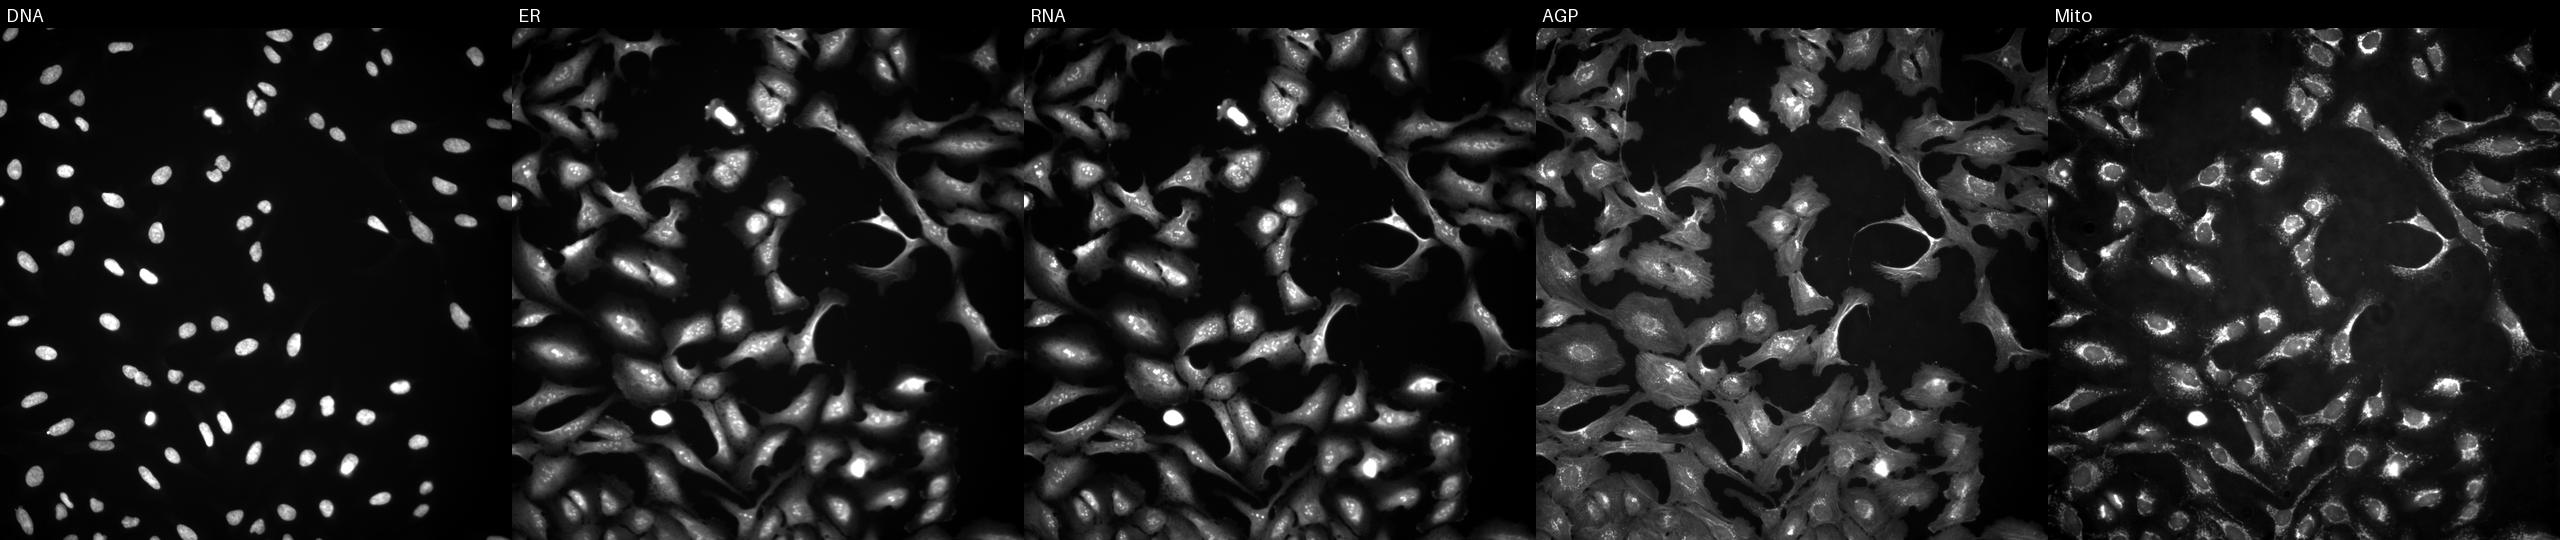
From left to right: Hoechst 33342, concanavalin A, SYTO 14, phalloidin and WGA, MitoTracker. U2OS osteosarcoma cells with SMNDC1 overexpressed (ORF) (JUMP id JCP2022_902232). Cell Painting assay, JUMP-CP dataset.